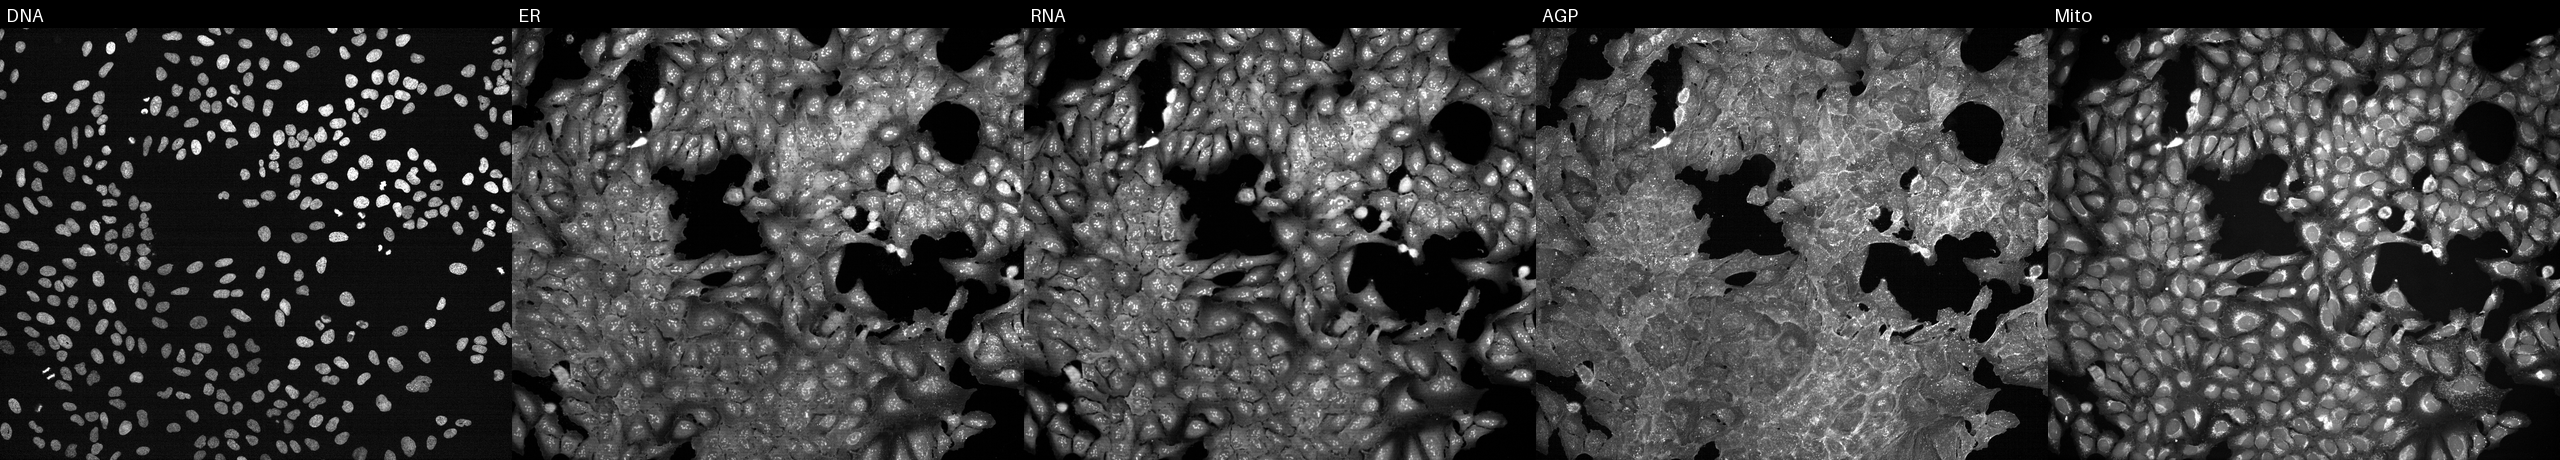
JUMP Cell Painting — TARGET2 plate. U2OS cells perturbed with a small-molecule compound (InChIKey ZRALSGWEFCBTJO-UHFFFAOYSA-N) [SMILES: N=C(N)N]. Panels show, left to right, Hoechst 33342, concanavalin A, SYTO 14, phalloidin and WGA, MitoTracker.